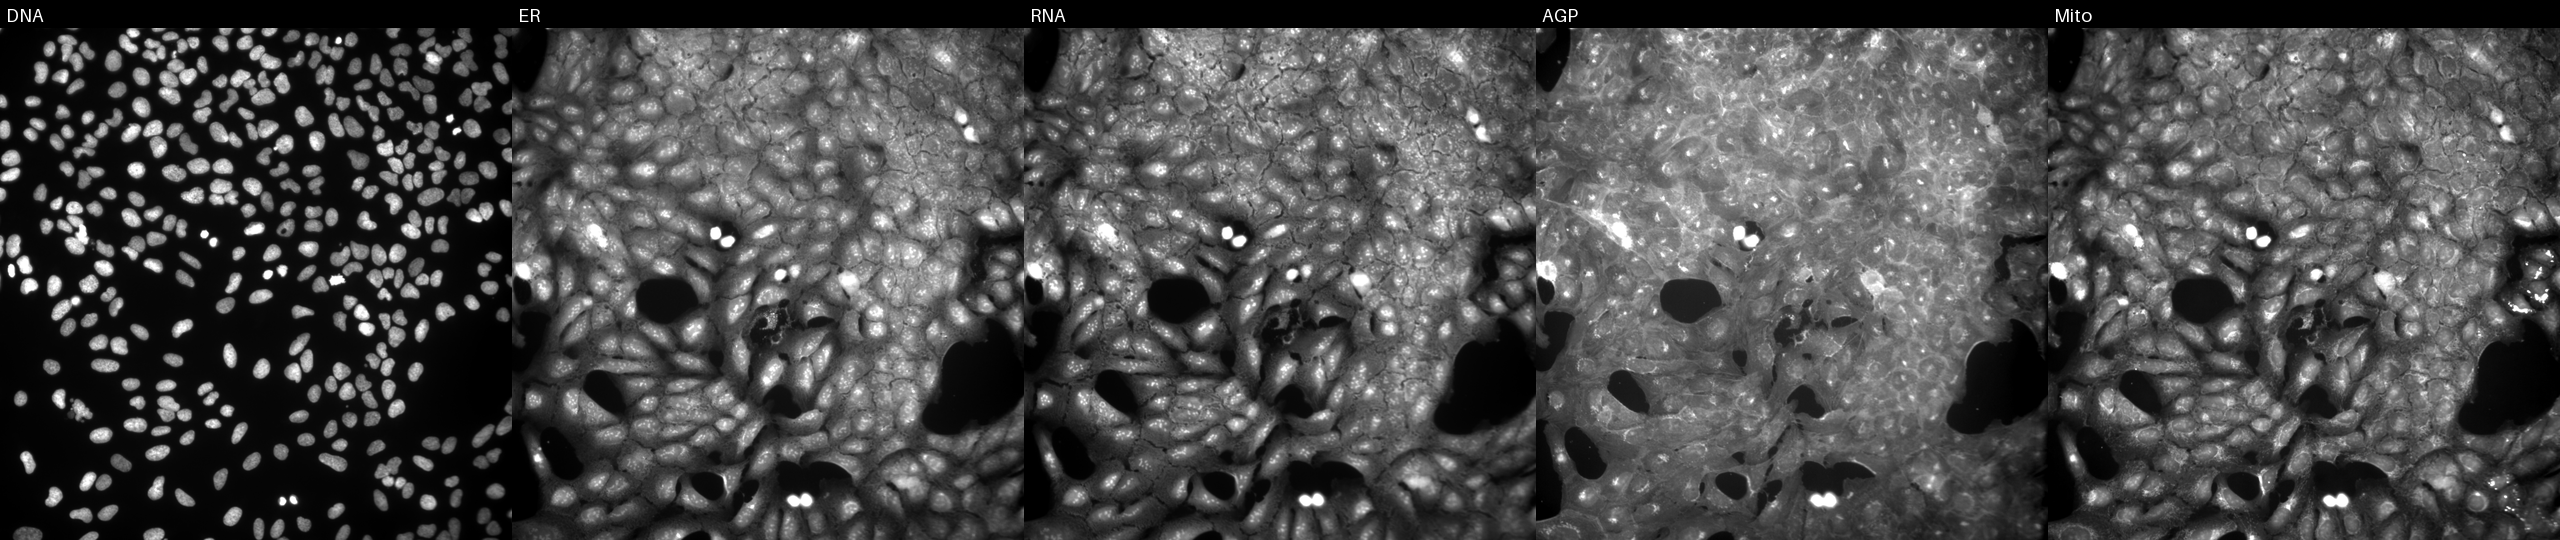
U2OS cells, Cell Painting assay, treated with a small-molecule compound (InChIKey FUOCUISHQOYNHP-UHFFFAOYSA-N) (JUMP id JCP2022_023060). From left to right: DNA (nuclei); ER (endoplasmic reticulum); RNA (nucleoli and cytoplasmic RNA); AGP (actin cytoskeleton, Golgi, and plasma membrane); Mito (mitochondria). Each panel is percentile-stretched 16-bit fluorescence. Source 9, plate GR00003381, well Q39.